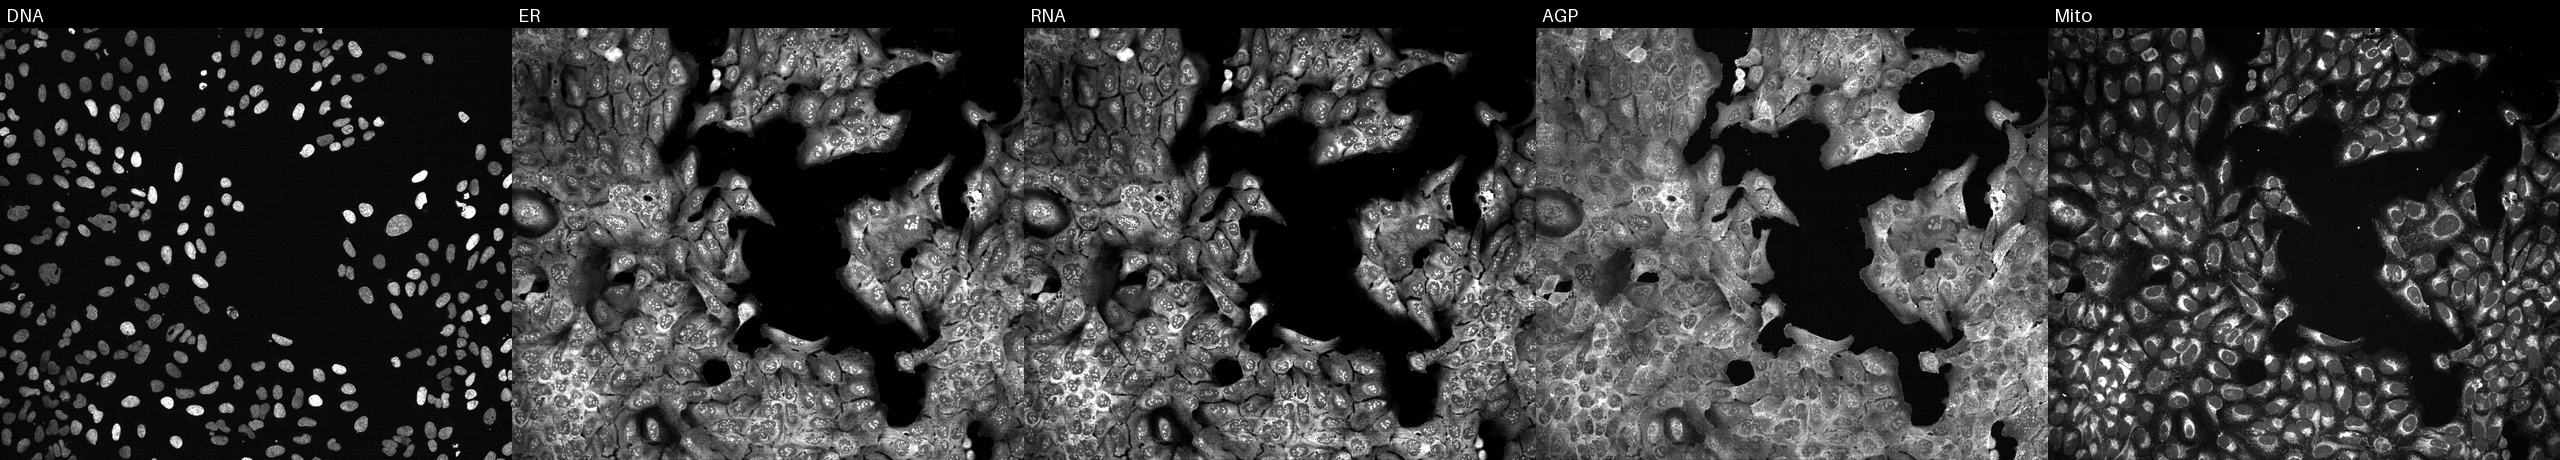
High-content fluorescence microscopy (Cell Painting). Cell line: U2OS. Perturbation: with KIF5C knocked out by CRISPR. Panels show, left to right, Hoechst 33342, concanavalin A, SYTO 14, phalloidin and WGA, MitoTracker. Source 13, plate CP-CC9-R3-02, well G09.